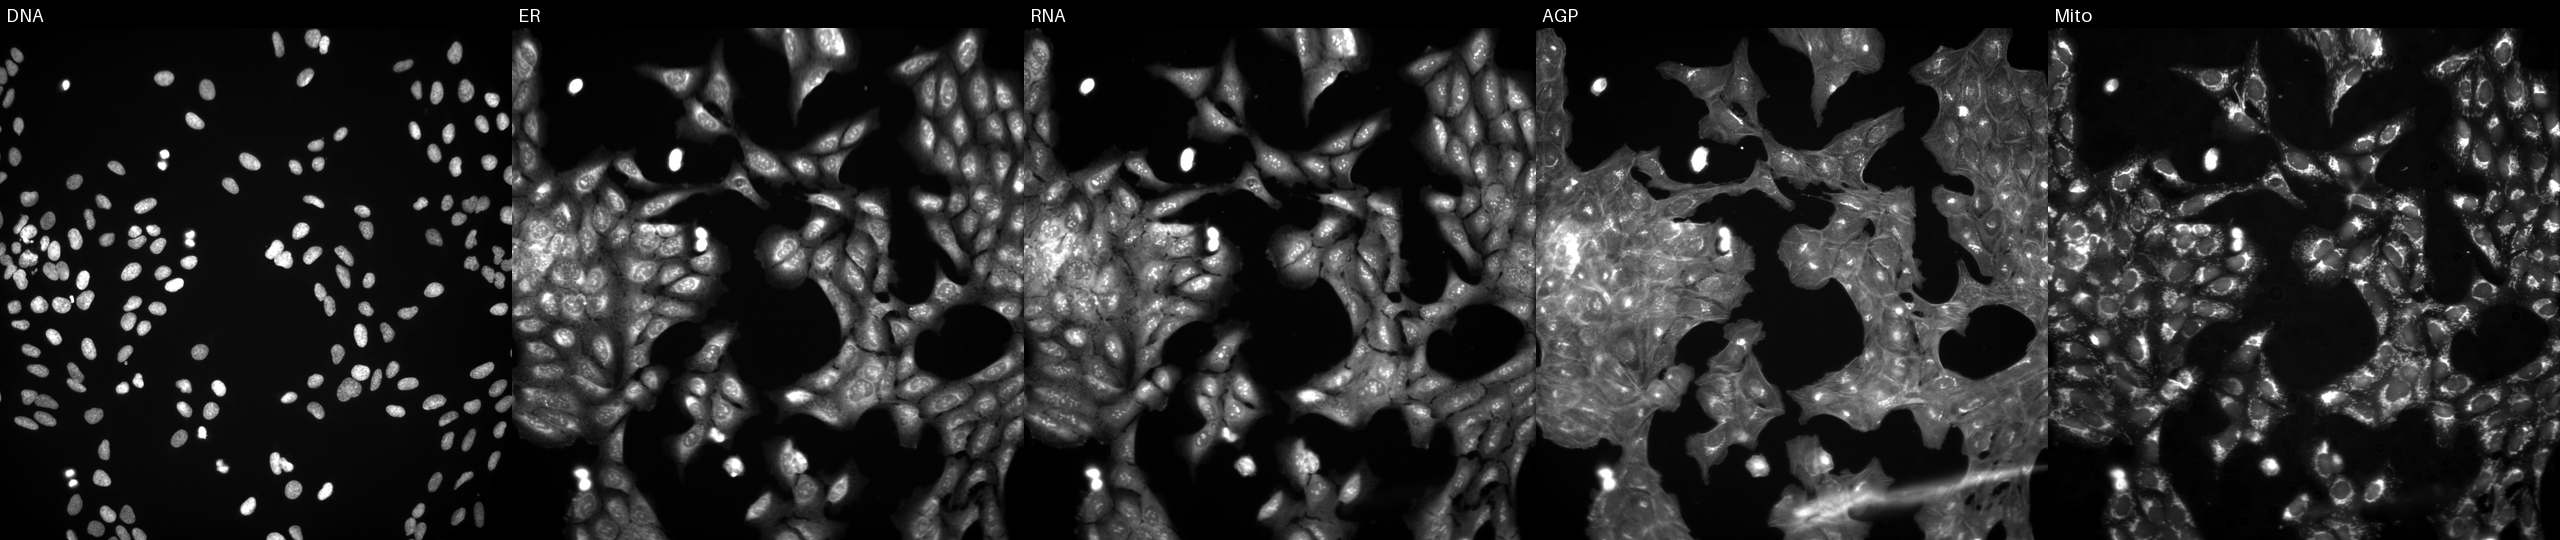
Panels show, left to right, DNA (nuclei); ER (endoplasmic reticulum); RNA (nucleoli and cytoplasmic RNA); AGP (actin cytoskeleton, Golgi, and plasma membrane); Mito (mitochondria). U2OS osteosarcoma cells perturbed with a small-molecule compound. Cell Painting assay, JUMP-CP dataset.